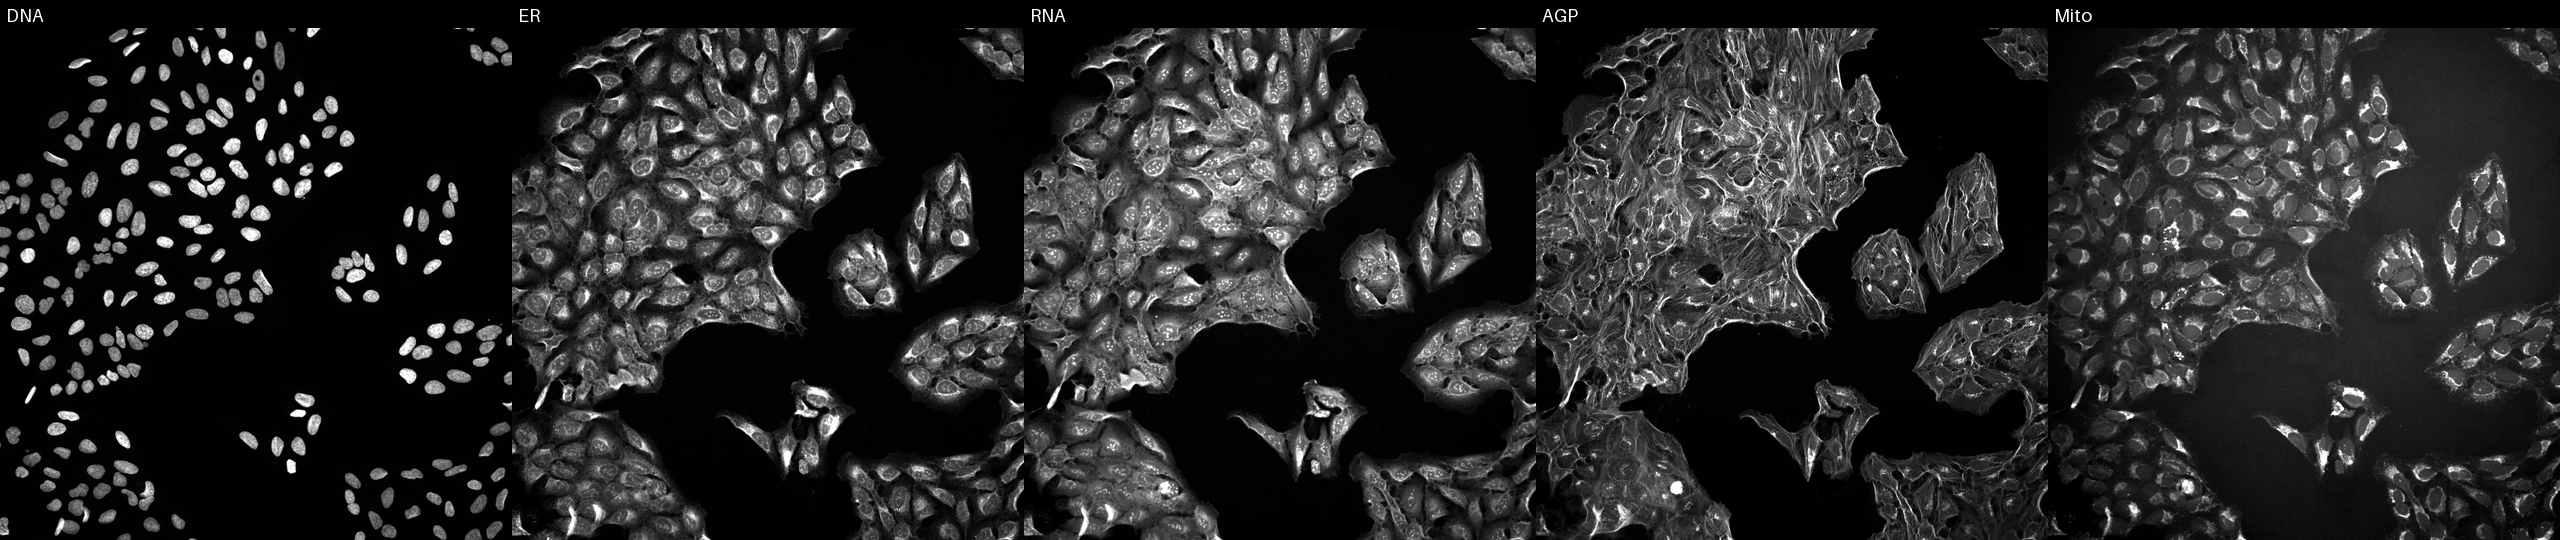
This image strip shows the five Cell Painting channels for a single field of U2OS cells treated with a small-molecule compound. From left to right: DNA, ER, RNA, AGP, and Mito. Source 10, plate Dest210531-152324, well L03.